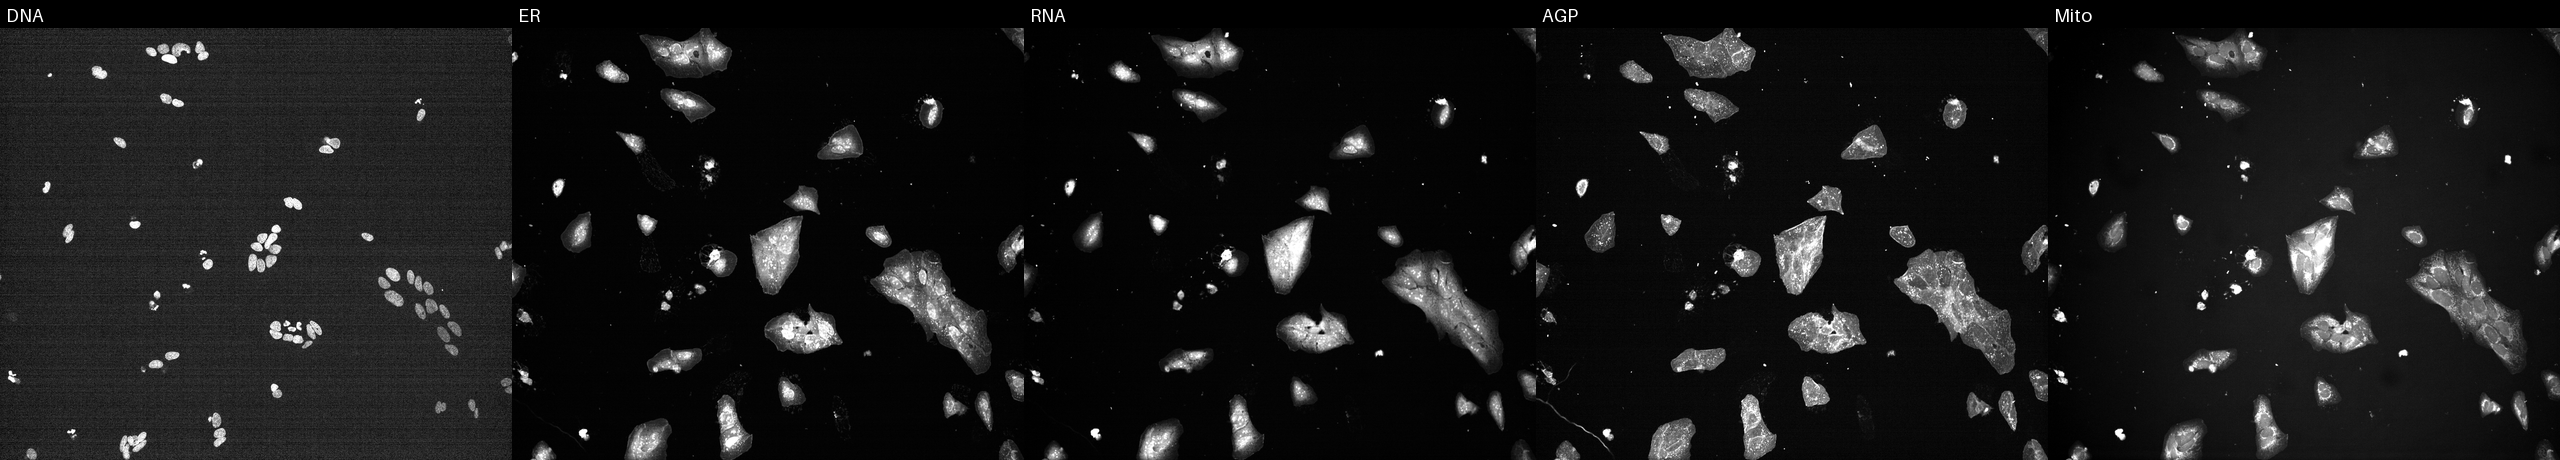
High-content fluorescence microscopy (Cell Painting). Cell line: U2OS. Perturbation: perturbed with a small-molecule compound (InChIKey ZWVZORIKUNOTCS-UHFFFAOYSA-N). The five panels, left to right, show DNA, ER, RNA, AGP, and Mito. Source 7, plate CP1-SC1-25, well B20.